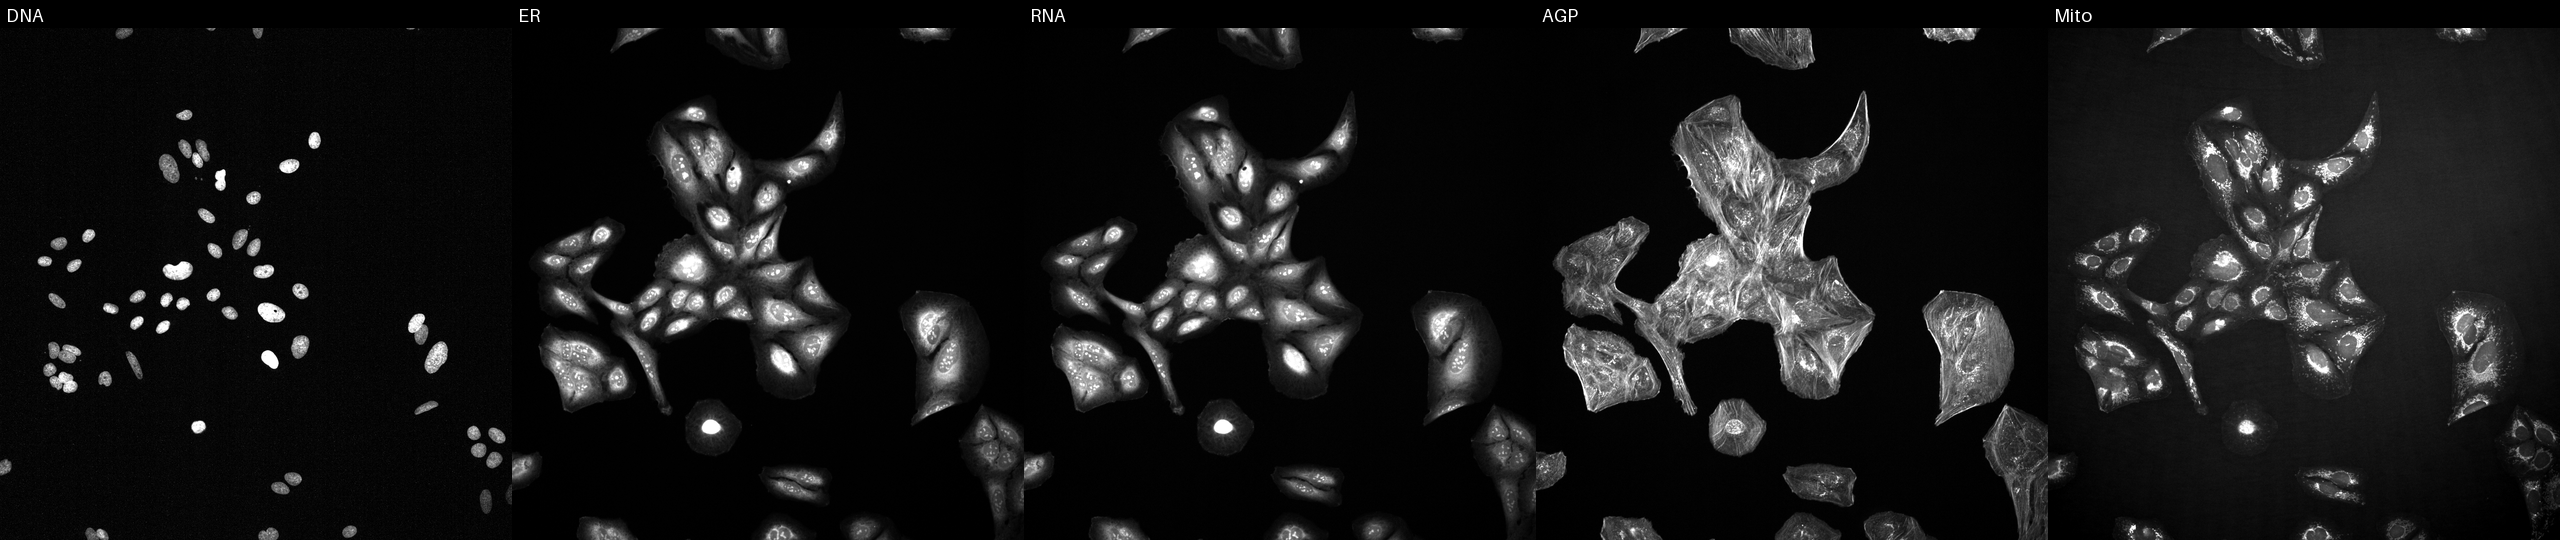
From left to right: Hoechst 33342, concanavalin A, SYTO 14, phalloidin and WGA, MitoTracker. U2OS osteosarcoma cells perturbed with a small-molecule compound [SMILES: COc1cc2ncnc(Sc3nnc(C)s3)c2cc1OC]. Cell Painting assay, JUMP-CP dataset.